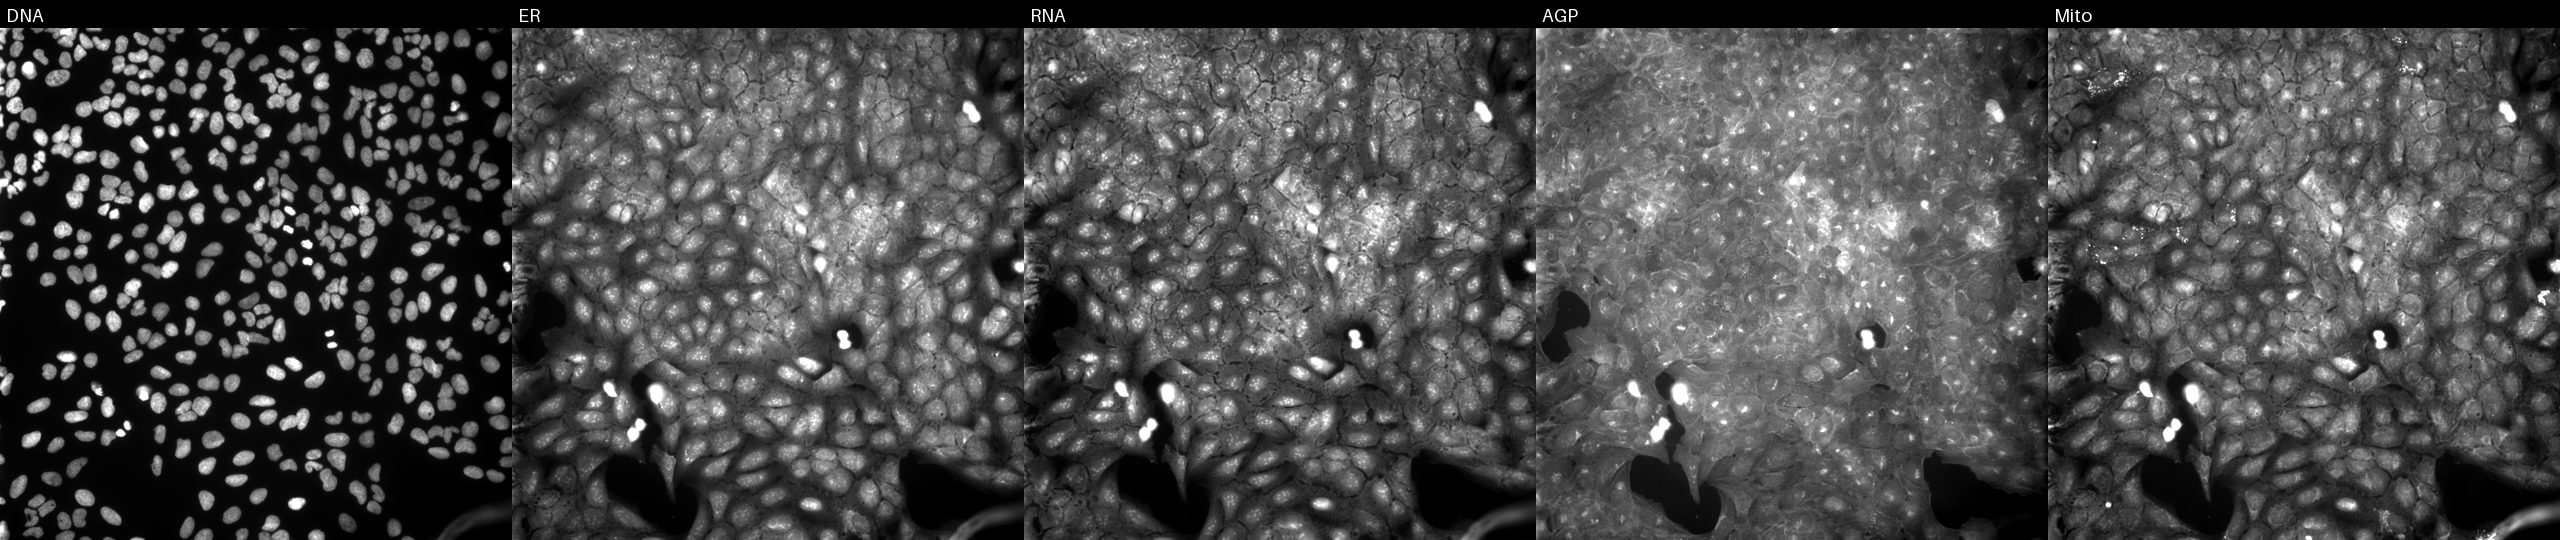
Five-channel Cell Painting image of U2OS cells exposed to a small-molecule compound (JUMP id JCP2022_058384). Panels show, left to right, DNA (nuclei); ER (endoplasmic reticulum); RNA (nucleoli and cytoplasmic RNA); AGP (actin cytoskeleton, Golgi, and plasma membrane); Mito (mitochondria). Source 9, plate GR00003382, well F27.